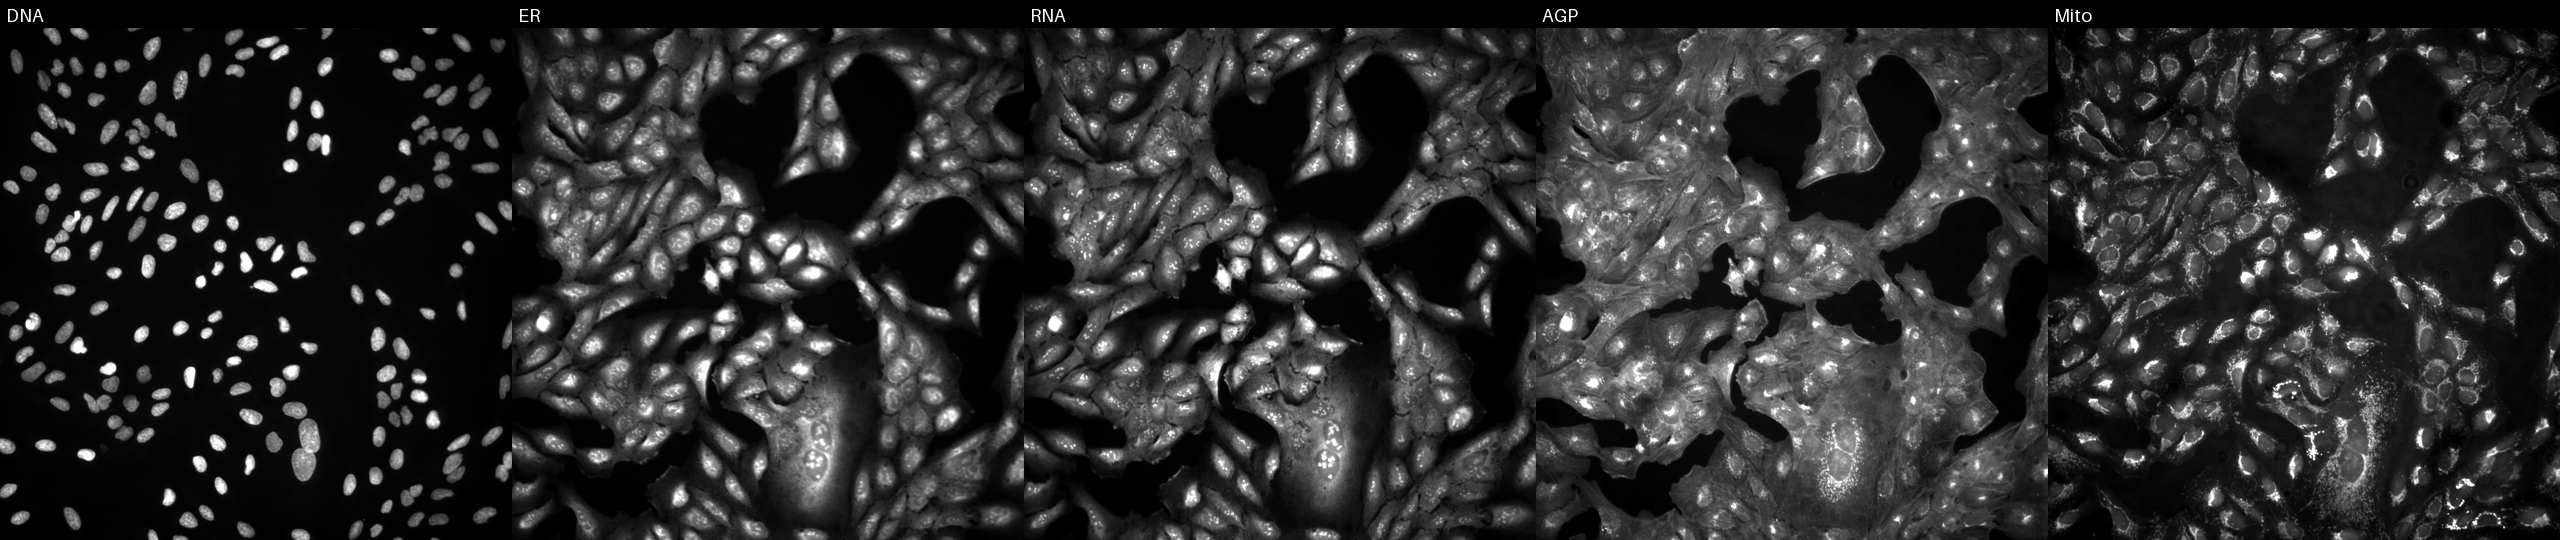
U2OS cells, Cell Painting assay, in an empty control well (no perturbation) (JUMP id JCP2022_999999). The five panels, left to right, show Hoechst 33342, concanavalin A, SYTO 14, phalloidin and WGA, MitoTracker. Each panel is percentile-stretched 16-bit fluorescence.